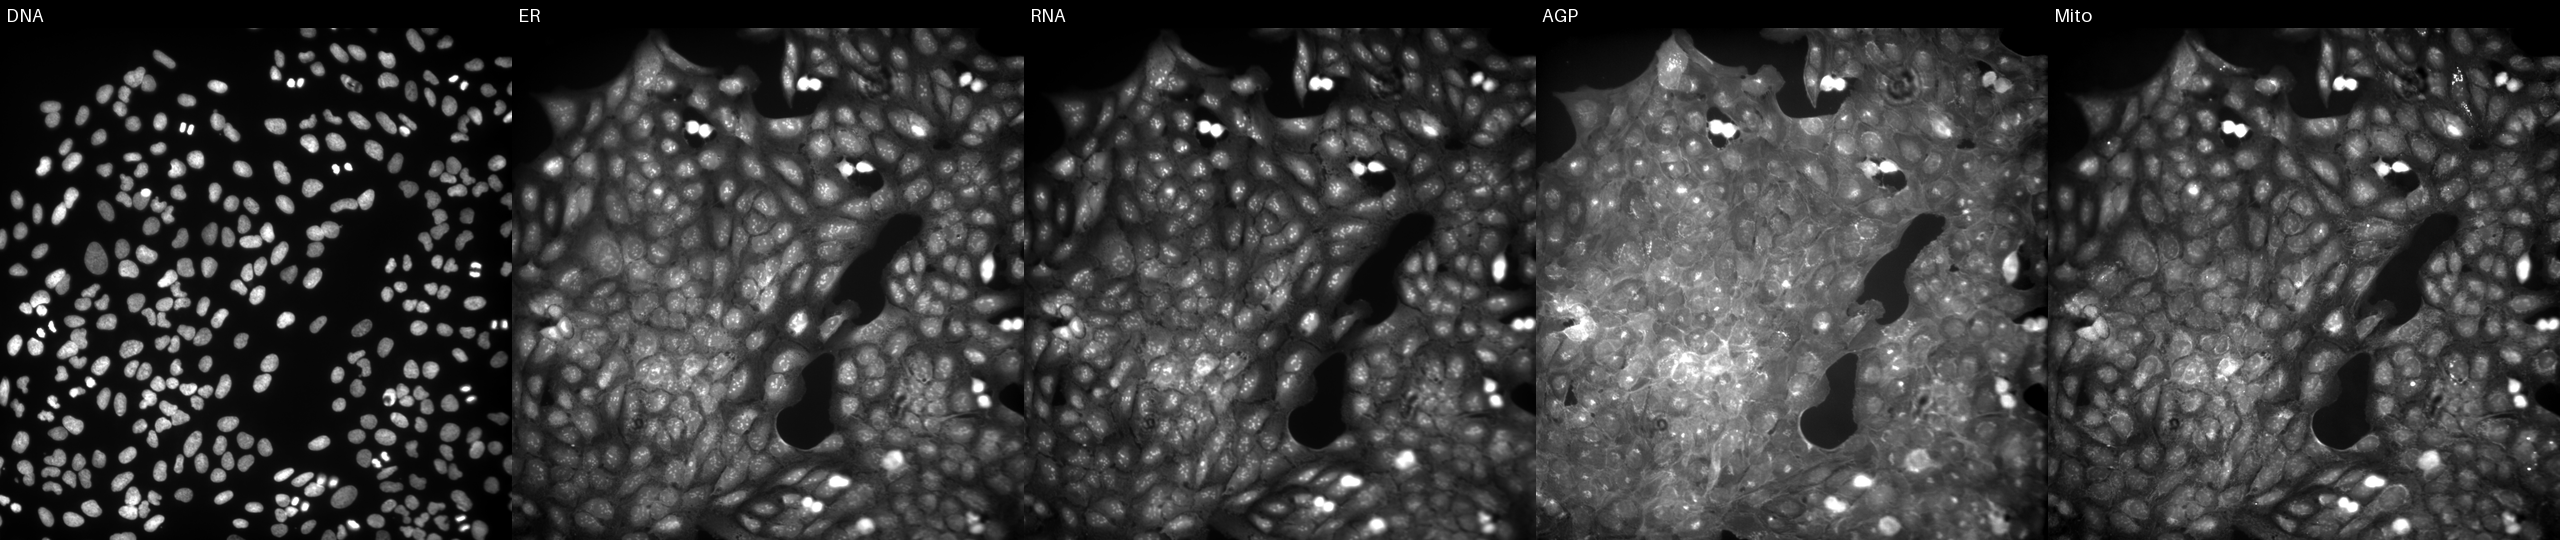
From left to right: DNA (nuclei); ER (endoplasmic reticulum); RNA (nucleoli and cytoplasmic RNA); AGP (actin cytoskeleton, Golgi, and plasma membrane); Mito (mitochondria). U2OS osteosarcoma cells perturbed with a small-molecule compound (InChIKey AADWKSKCFXJLFW-UHFFFAOYSA-N). Cell Painting assay, JUMP-CP dataset. Source 9, plate GR00003381, well AF37.